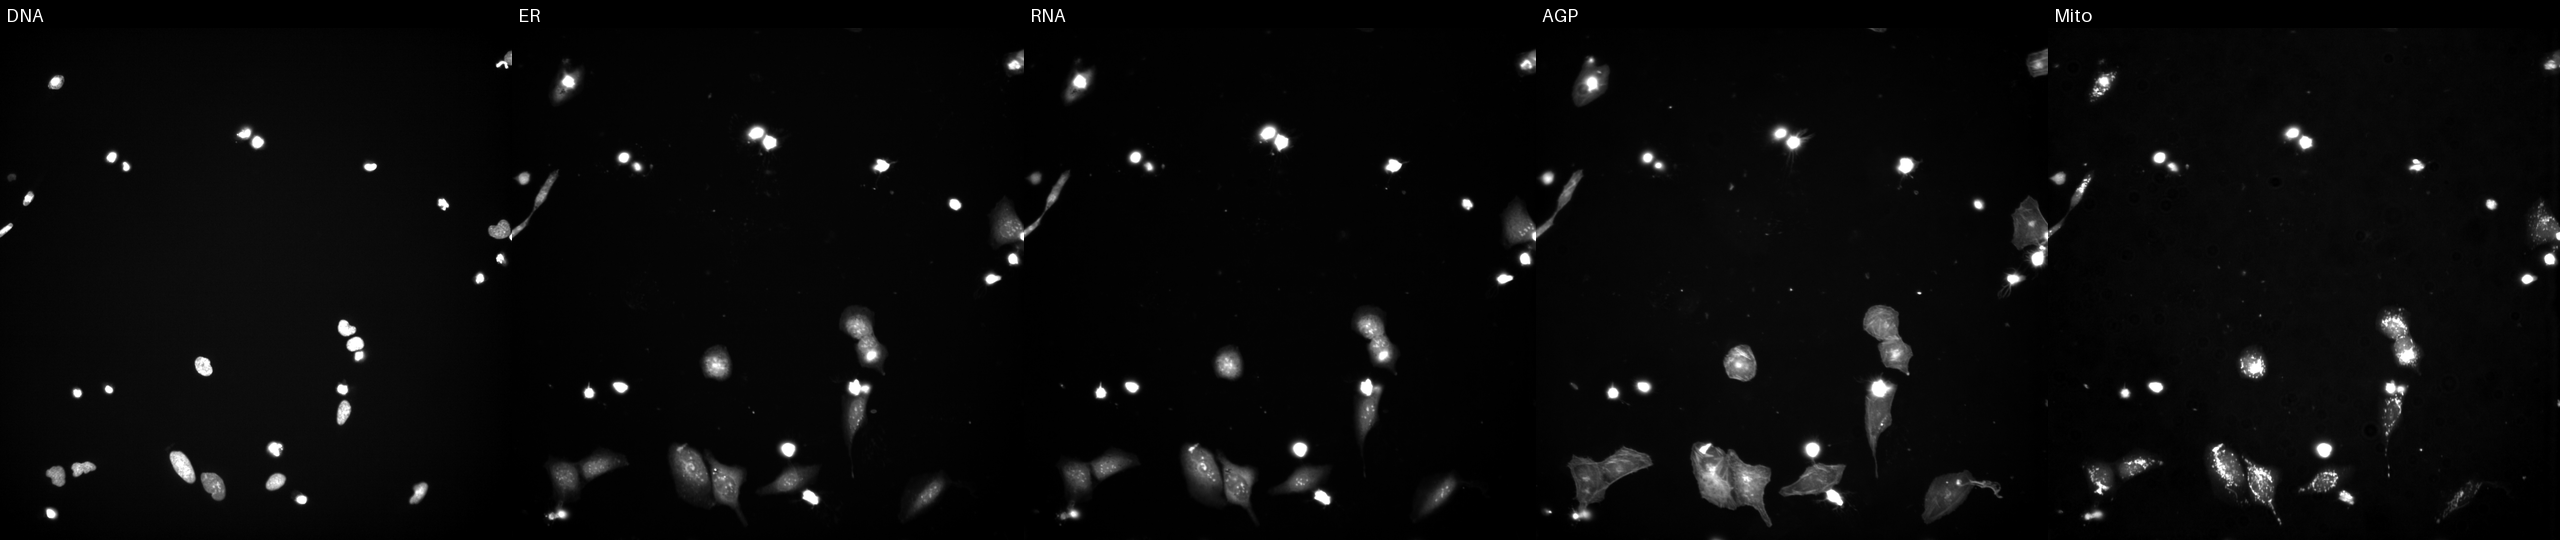
Panels show, left to right, DNA (nuclei); ER (endoplasmic reticulum); RNA (nucleoli and cytoplasmic RNA); AGP (actin cytoskeleton, Golgi, and plasma membrane); Mito (mitochondria). U2OS osteosarcoma cells perturbed with a small-molecule compound (InChIKey HYFHYPWGAURHIV-UHFFFAOYSA-N) [SMILES: COC(=O)CC(O)(CCCC(C)(C)O)C(=O)OC1C(OC)=CC23CCCN2CCc2cc4c(cc2C13)OCO4]. Cell Painting assay, JUMP-CP dataset.